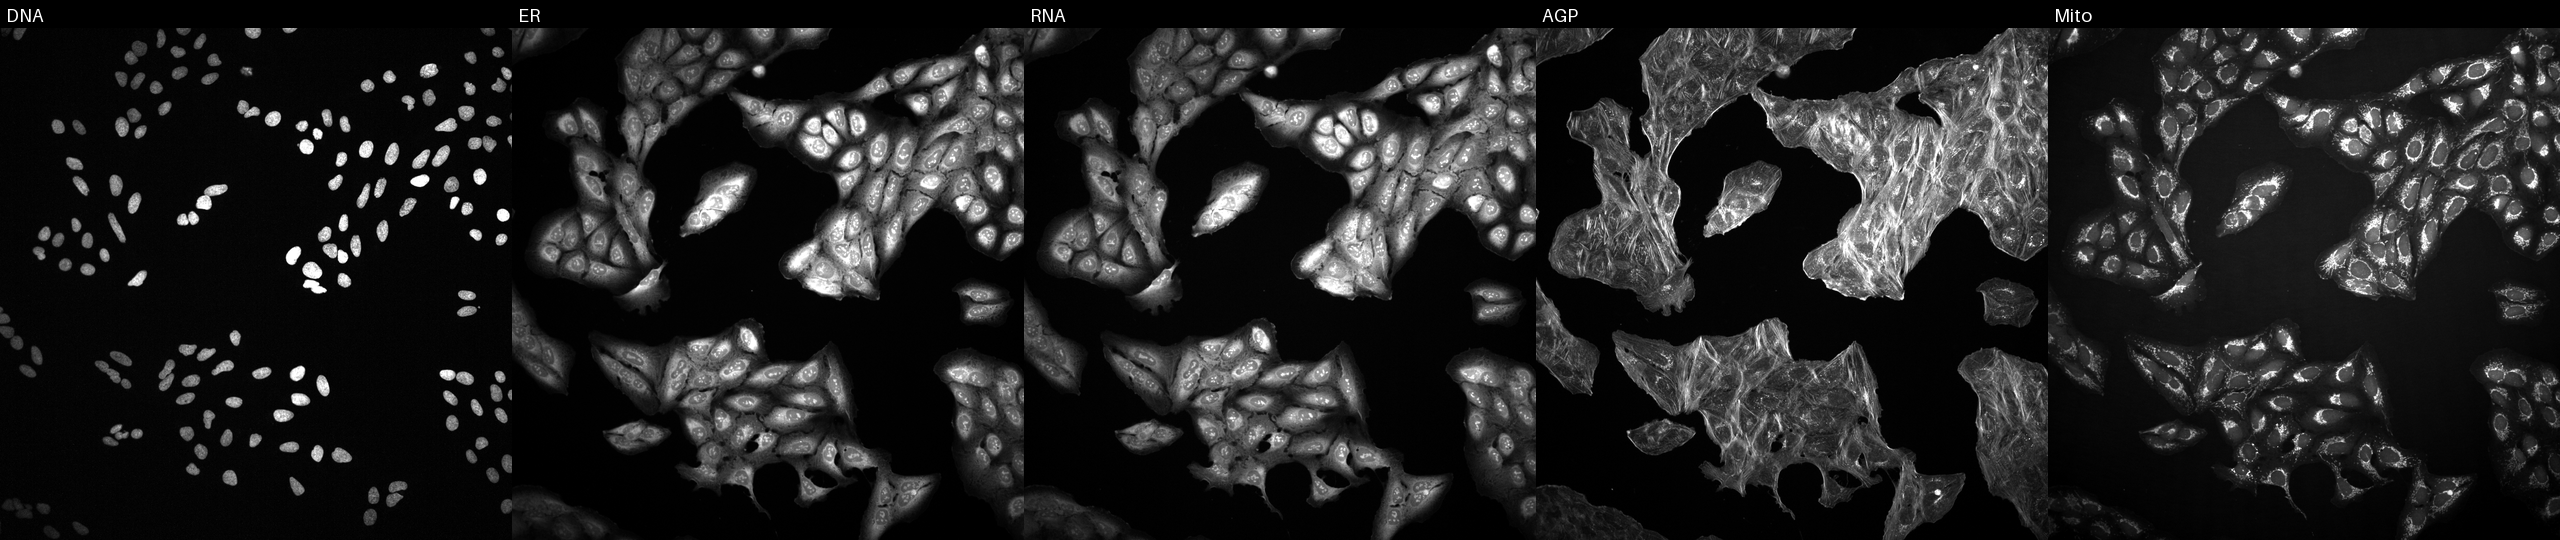
The five panels, left to right, show DNA (nuclei); ER (endoplasmic reticulum); RNA (nucleoli and cytoplasmic RNA); AGP (actin cytoskeleton, Golgi, and plasma membrane); Mito (mitochondria). U2OS osteosarcoma cells exposed to a small-molecule compound (InChIKey DHMTURDWPRKSOA-UHFFFAOYSA-N) (JUMP id JCP2022_015955). Cell Painting assay, JUMP-CP dataset. Source 2, plate 1053597936, well J03.